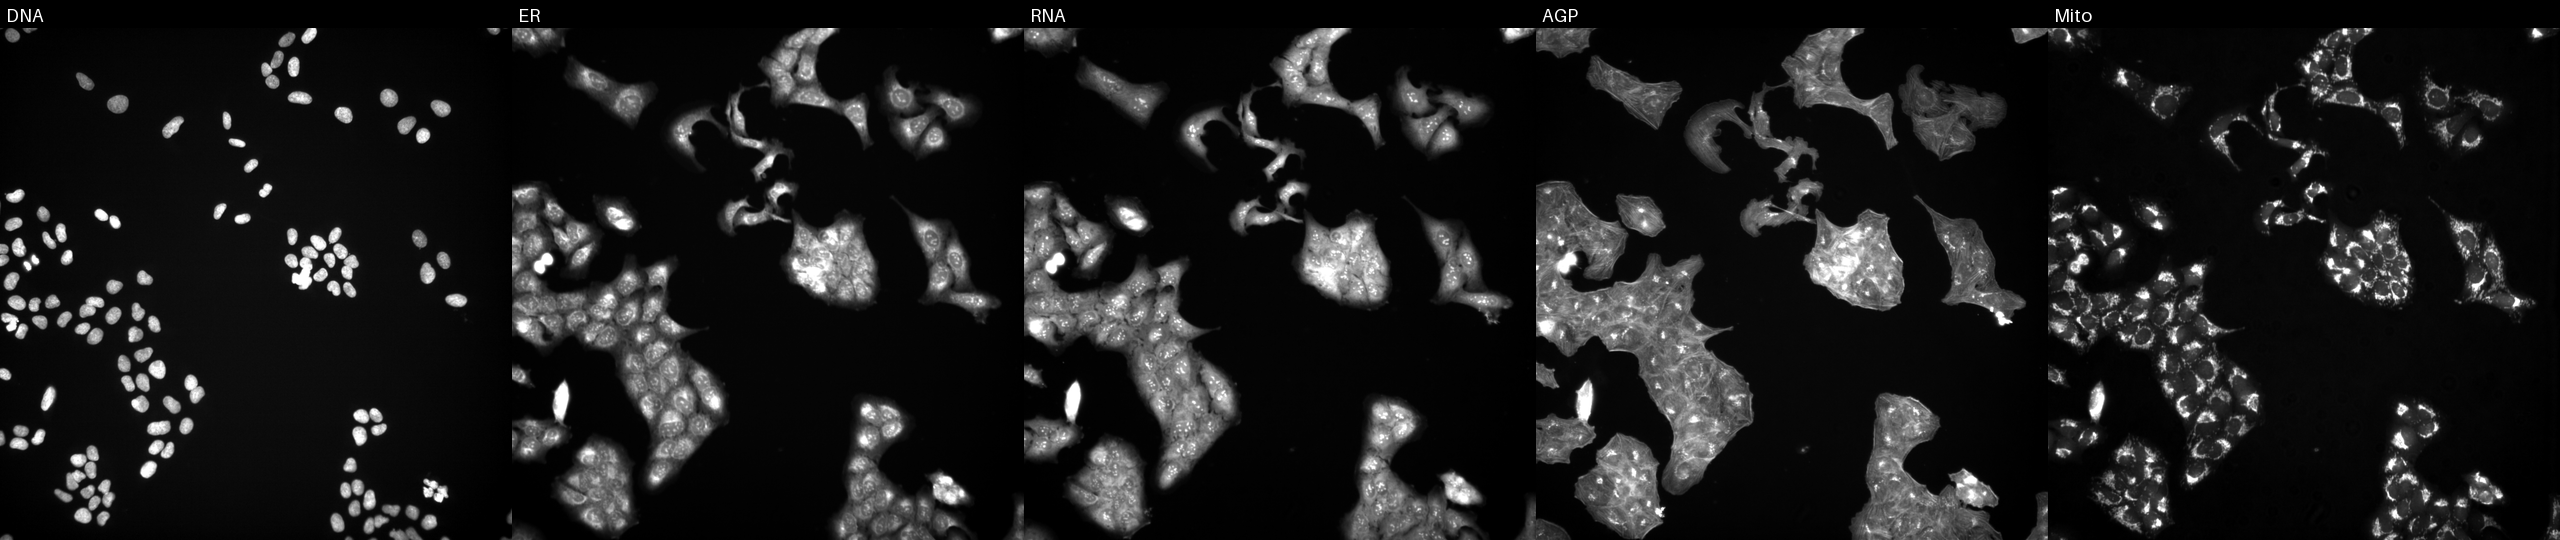
This image strip shows the five Cell Painting channels for a single field of U2OS cells exposed to the positive-control compound NVS-PAK1-1. Panels show, left to right, DNA, ER, RNA, AGP, and Mito. Source 3, plate JCPQC051, well J13.